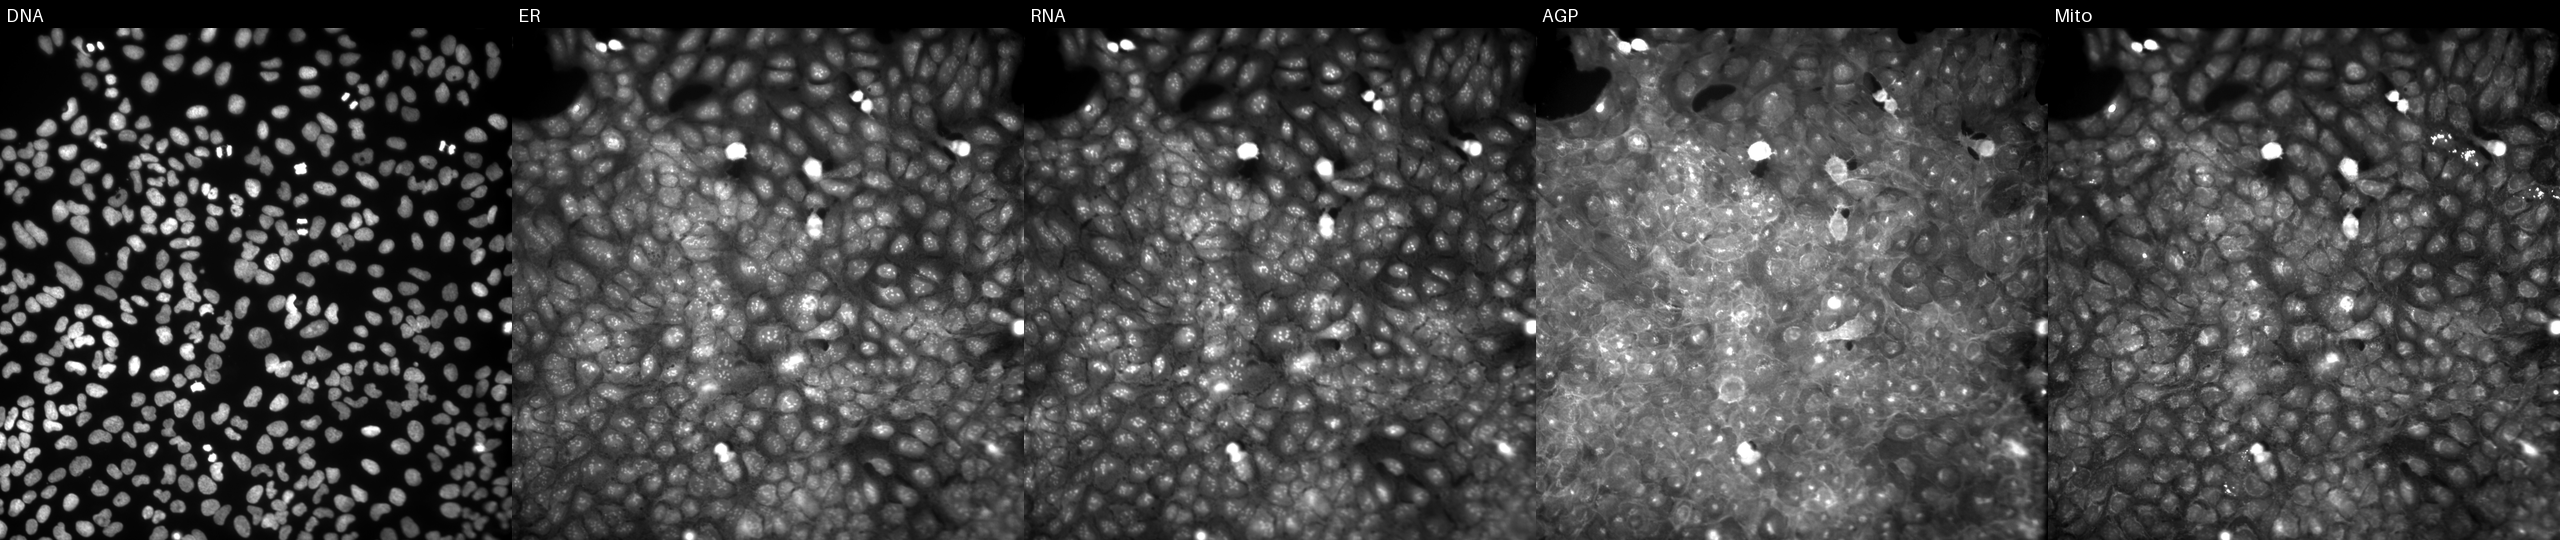
U2OS cells, Cell Painting assay, perturbed with a small-molecule compound (InChIKey DSBHPURPHITONH-UHFFFAOYSA-N) (JUMP id JCP2022_017848). Channels (left→right): DNA, ER, RNA, AGP, and Mito. Each panel is percentile-stretched 16-bit fluorescence.